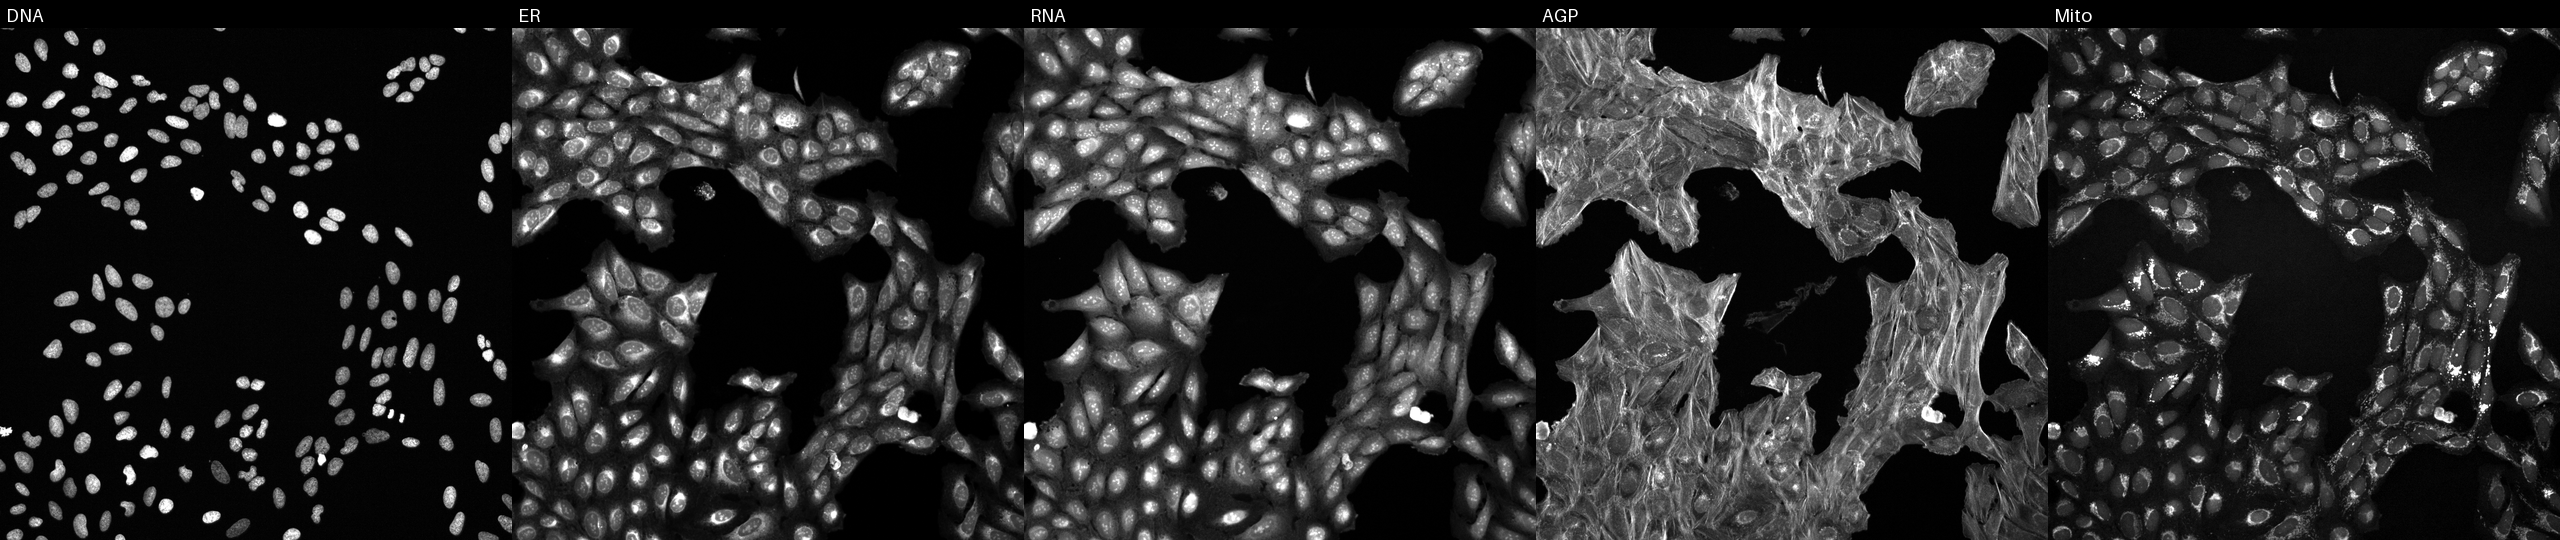
High-content fluorescence microscopy (Cell Painting). Cell line: U2OS. Perturbation: treated with DMSO vehicle only (negative control) (JUMP id JCP2022_033924). The five panels, left to right, show Hoechst 33342, concanavalin A, SYTO 14, phalloidin and WGA, MitoTracker. Source 6, plate 110000293081, well M13.